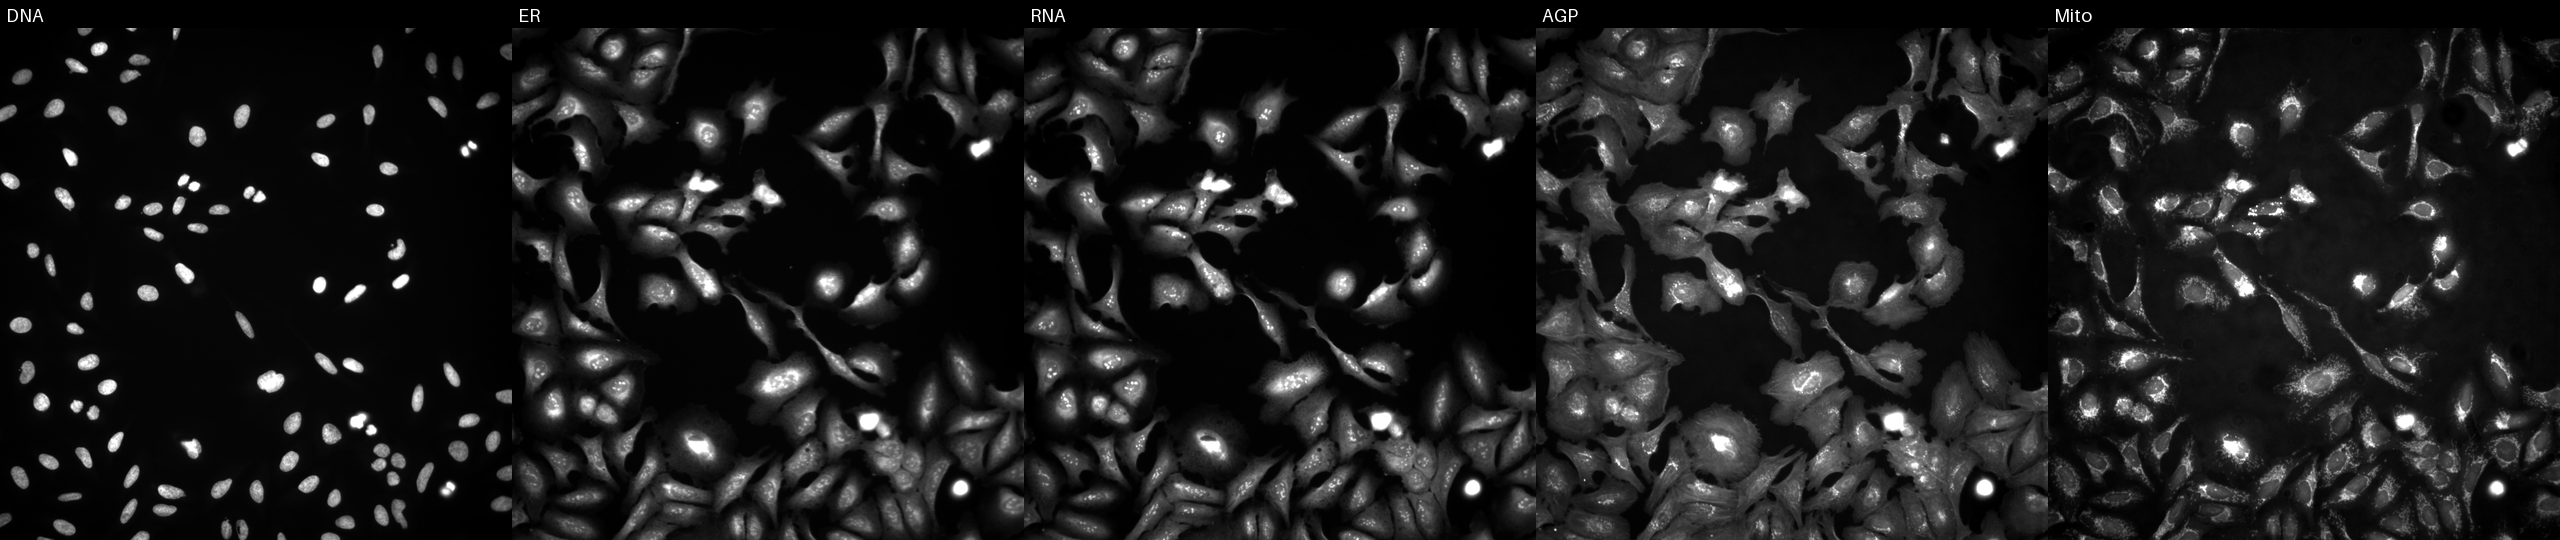
U2OS cells, Cell Painting assay, expressing eGFP (ORF positive control). From left to right: DNA (nuclei); ER (endoplasmic reticulum); RNA (nucleoli and cytoplasmic RNA); AGP (actin cytoskeleton, Golgi, and plasma membrane); Mito (mitochondria). Each panel is percentile-stretched 16-bit fluorescence. Source 4, plate BR00124787, well P19.